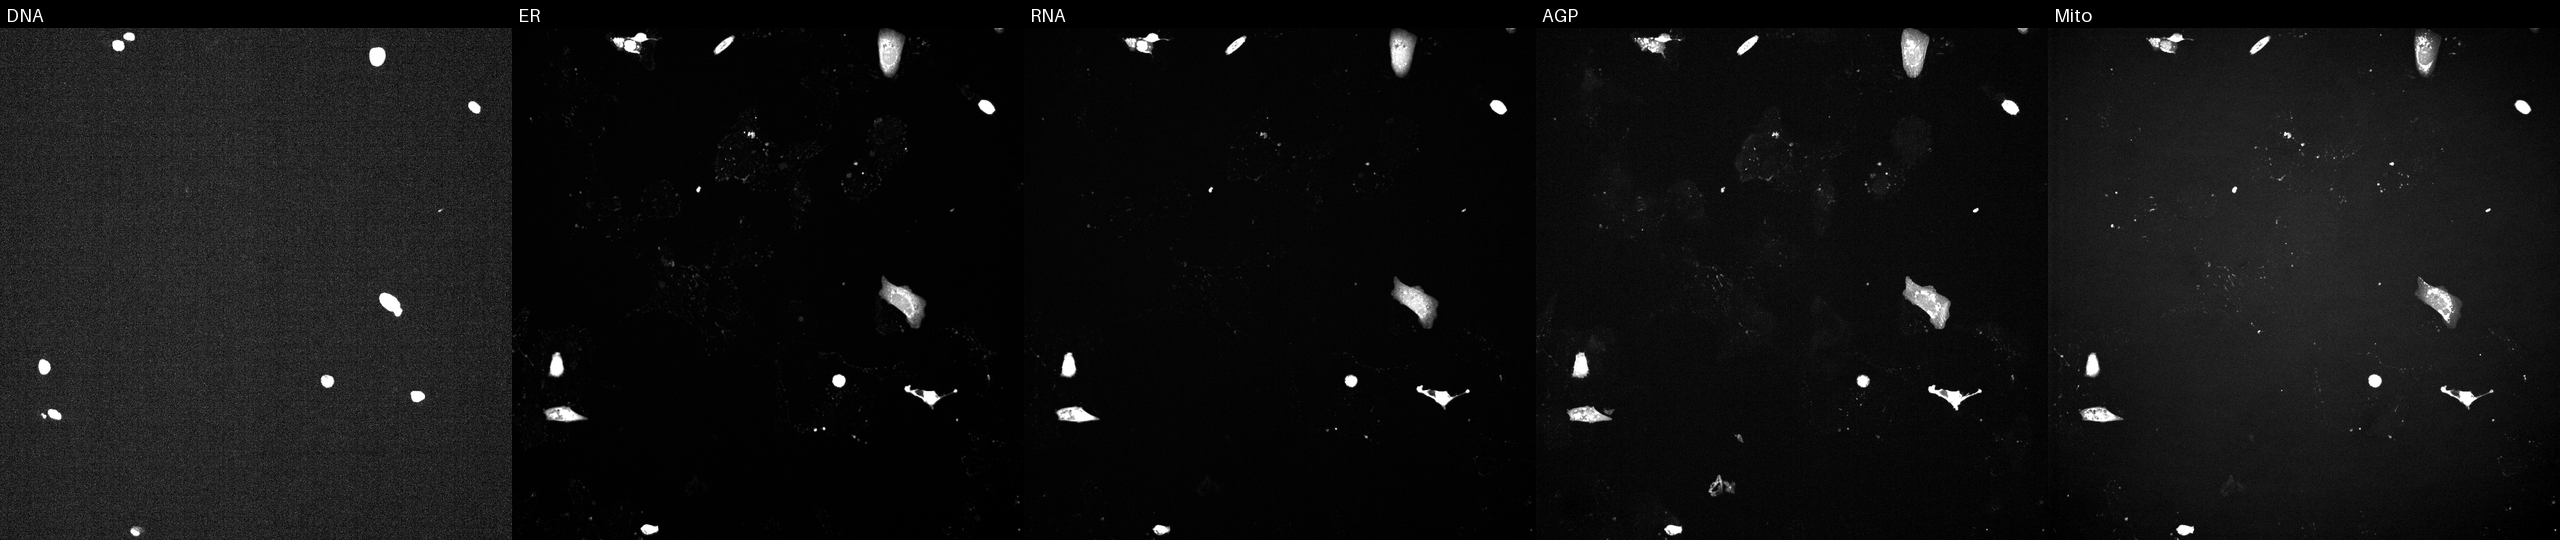
U2OS cells, Cell Painting assay, treated with a small-molecule compound (InChIKey PHXJVRSECIGDHY-UHFFFAOYSA-N) [SMILES: Cc1ccc(C(=O)Nc2ccc(CN3CCN(C)CC3)c(C(F)(F)F)c2)cc1C#Cc1cnc2cccnn12] (JUMP id JCP2022_068713). The five panels, left to right, show Hoechst 33342, concanavalin A, SYTO 14, phalloidin and WGA, MitoTracker. Each panel is percentile-stretched 16-bit fluorescence. Source 6, plate 110000294901, well J08.